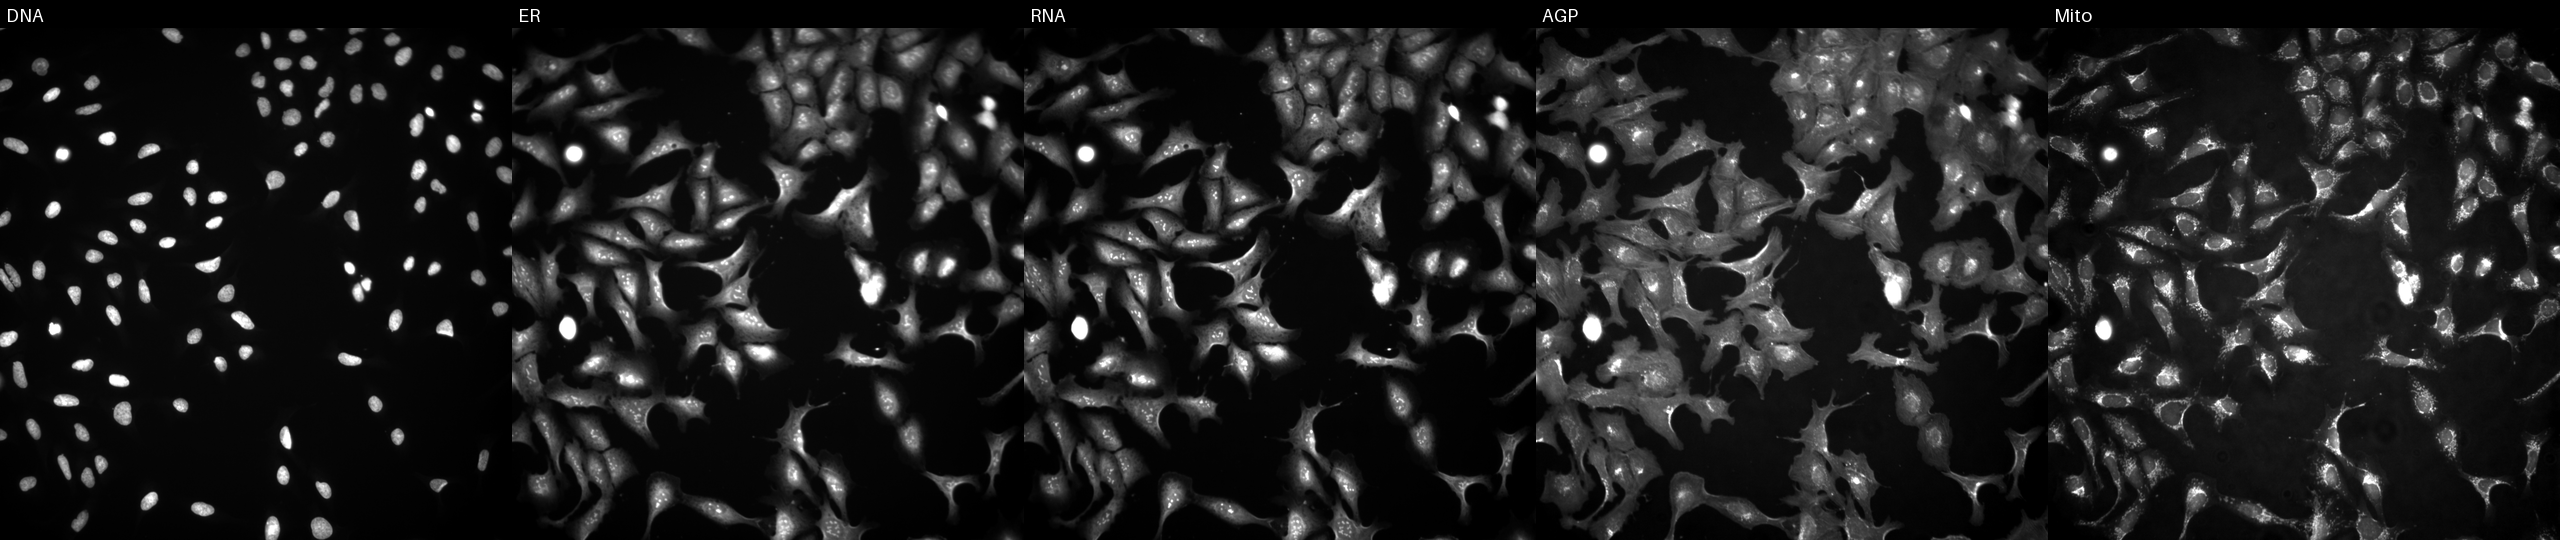
Five-channel Cell Painting image of U2OS cells transduced with an ORF construct for EGR2 (JUMP id JCP2022_910063). Panels show, left to right, DNA (nuclei); ER (endoplasmic reticulum); RNA (nucleoli and cytoplasmic RNA); AGP (actin cytoskeleton, Golgi, and plasma membrane); Mito (mitochondria).